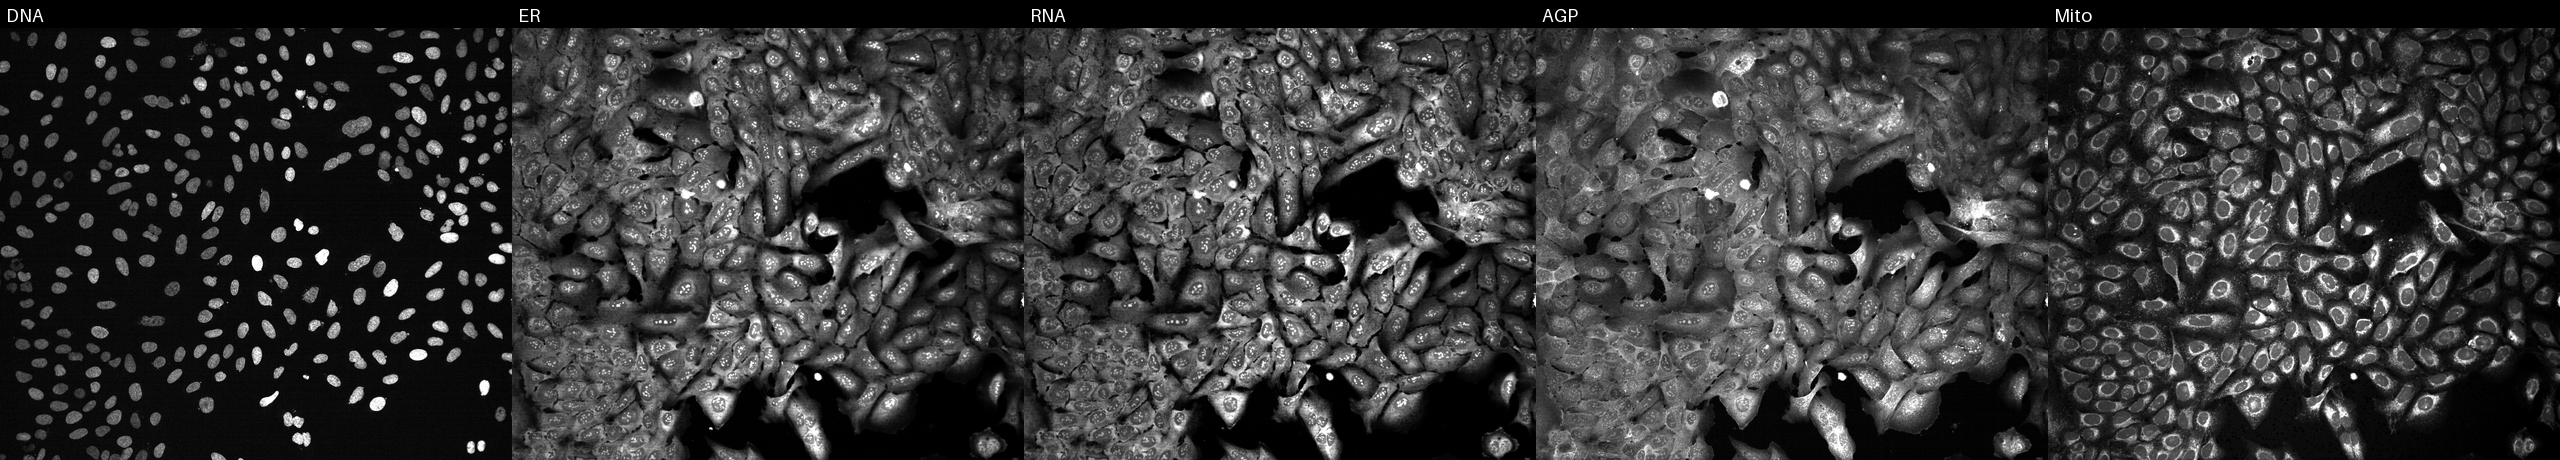
U2OS cells, Cell Painting assay, following CRISPR knockout of GPX7. The five panels, left to right, show Hoechst 33342, concanavalin A, SYTO 14, phalloidin and WGA, MitoTracker. Each panel is percentile-stretched 16-bit fluorescence. Source 13, plate CP-CC9-R4-03, well D03.